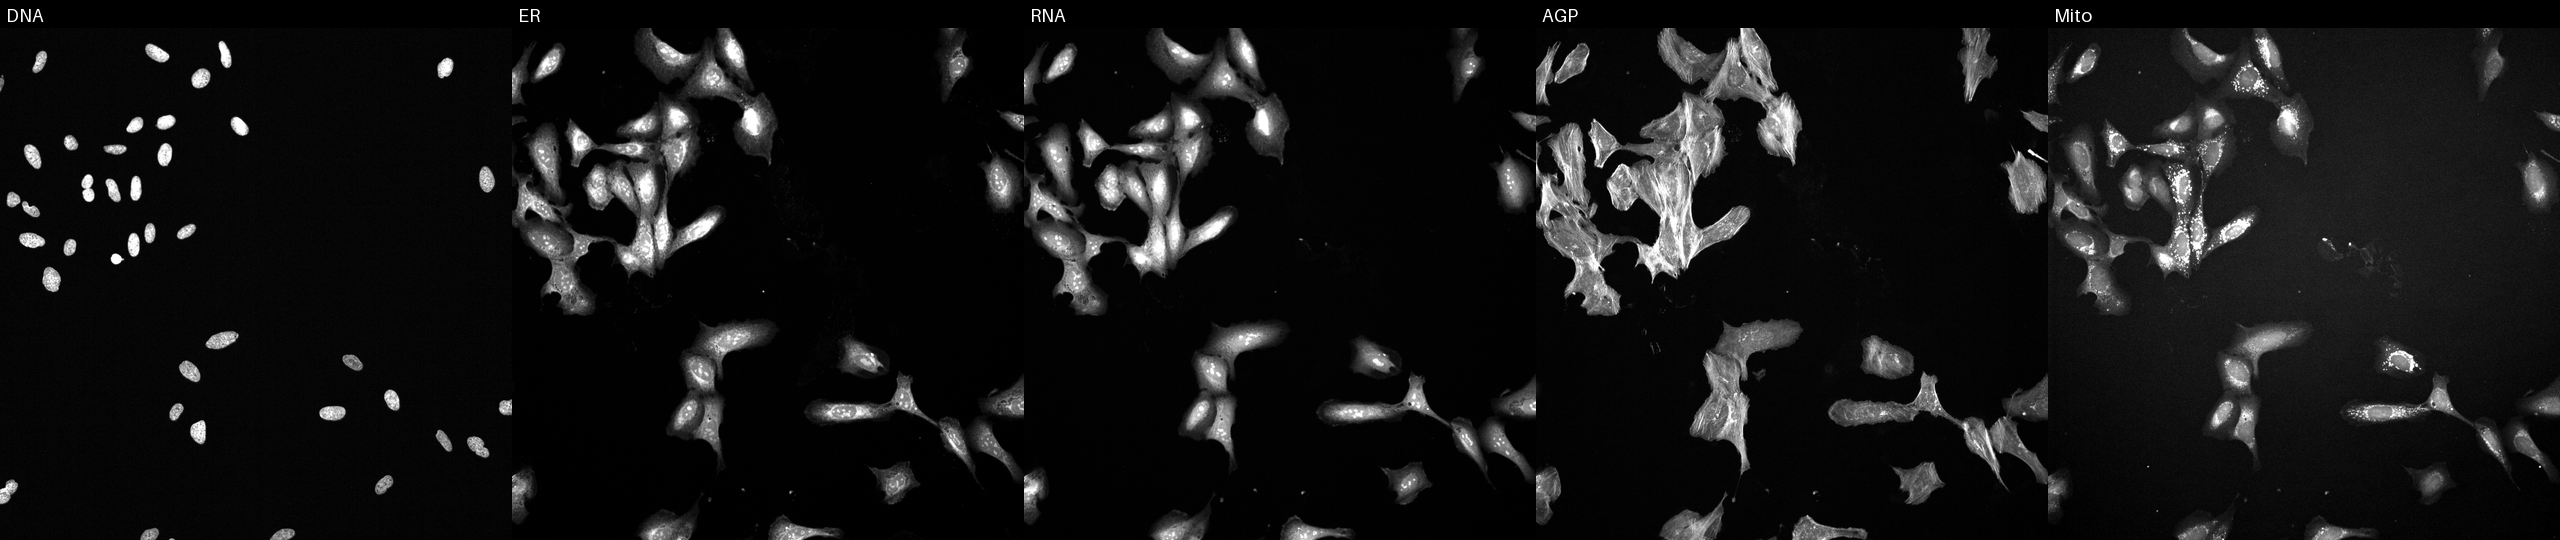
Five-channel Cell Painting image of U2OS cells perturbed with a small-molecule compound (InChIKey MAASHDQFQDDECQ-UHFFFAOYSA-N) (JUMP id JCP2022_052804). Panels show, left to right, DNA (nuclei); ER (endoplasmic reticulum); RNA (nucleoli and cytoplasmic RNA); AGP (actin cytoskeleton, Golgi, and plasma membrane); Mito (mitochondria).